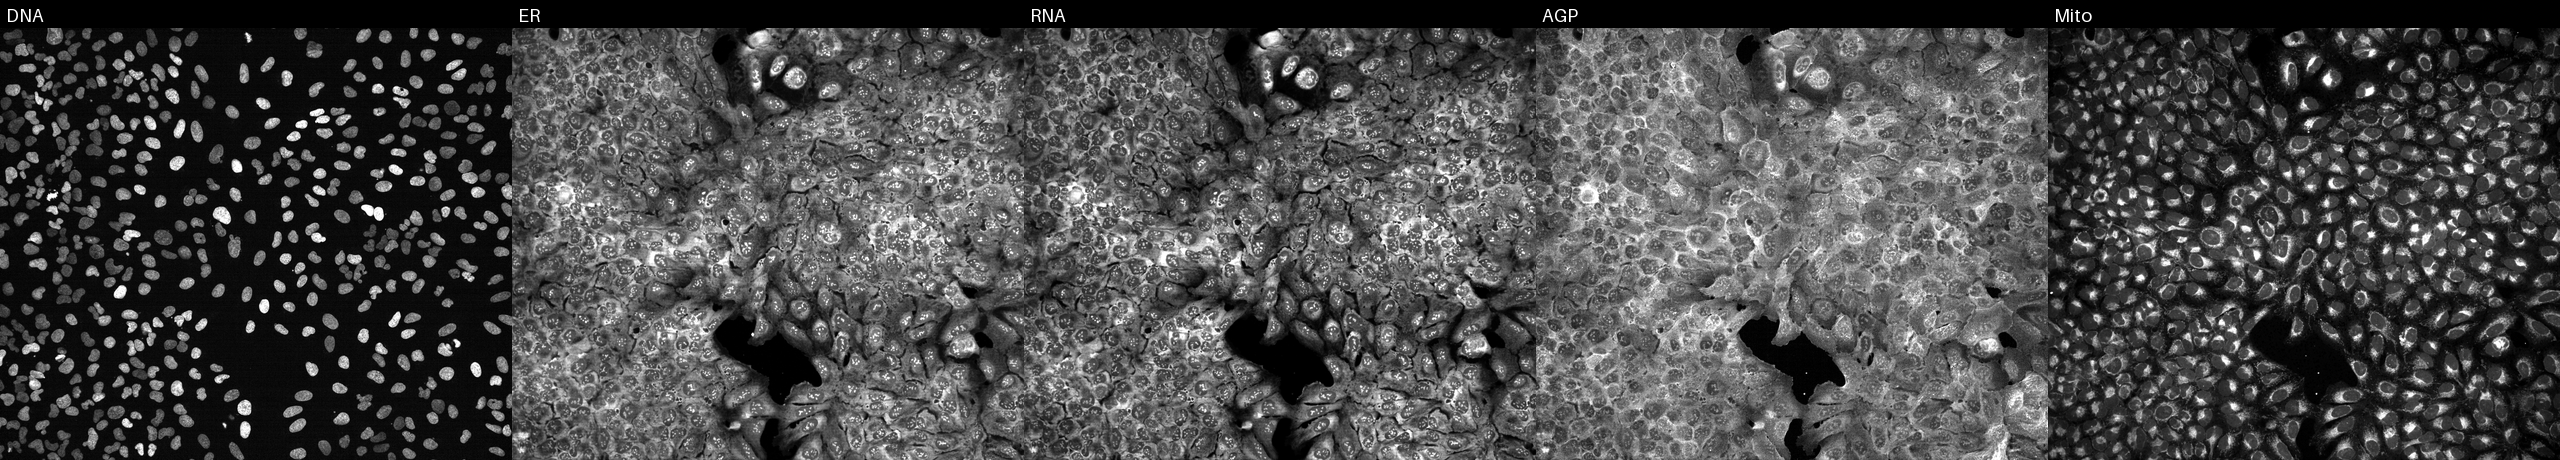
U2OS cells, Cell Painting assay, CRISPR-edited to disrupt APOBEC3D (JUMP id JCP2022_800520). Channels (left→right): DNA (nuclei); ER (endoplasmic reticulum); RNA (nucleoli and cytoplasmic RNA); AGP (actin cytoskeleton, Golgi, and plasma membrane); Mito (mitochondria). Each panel is percentile-stretched 16-bit fluorescence. Source 13, plate CP-CC9-R3-02, well I11.